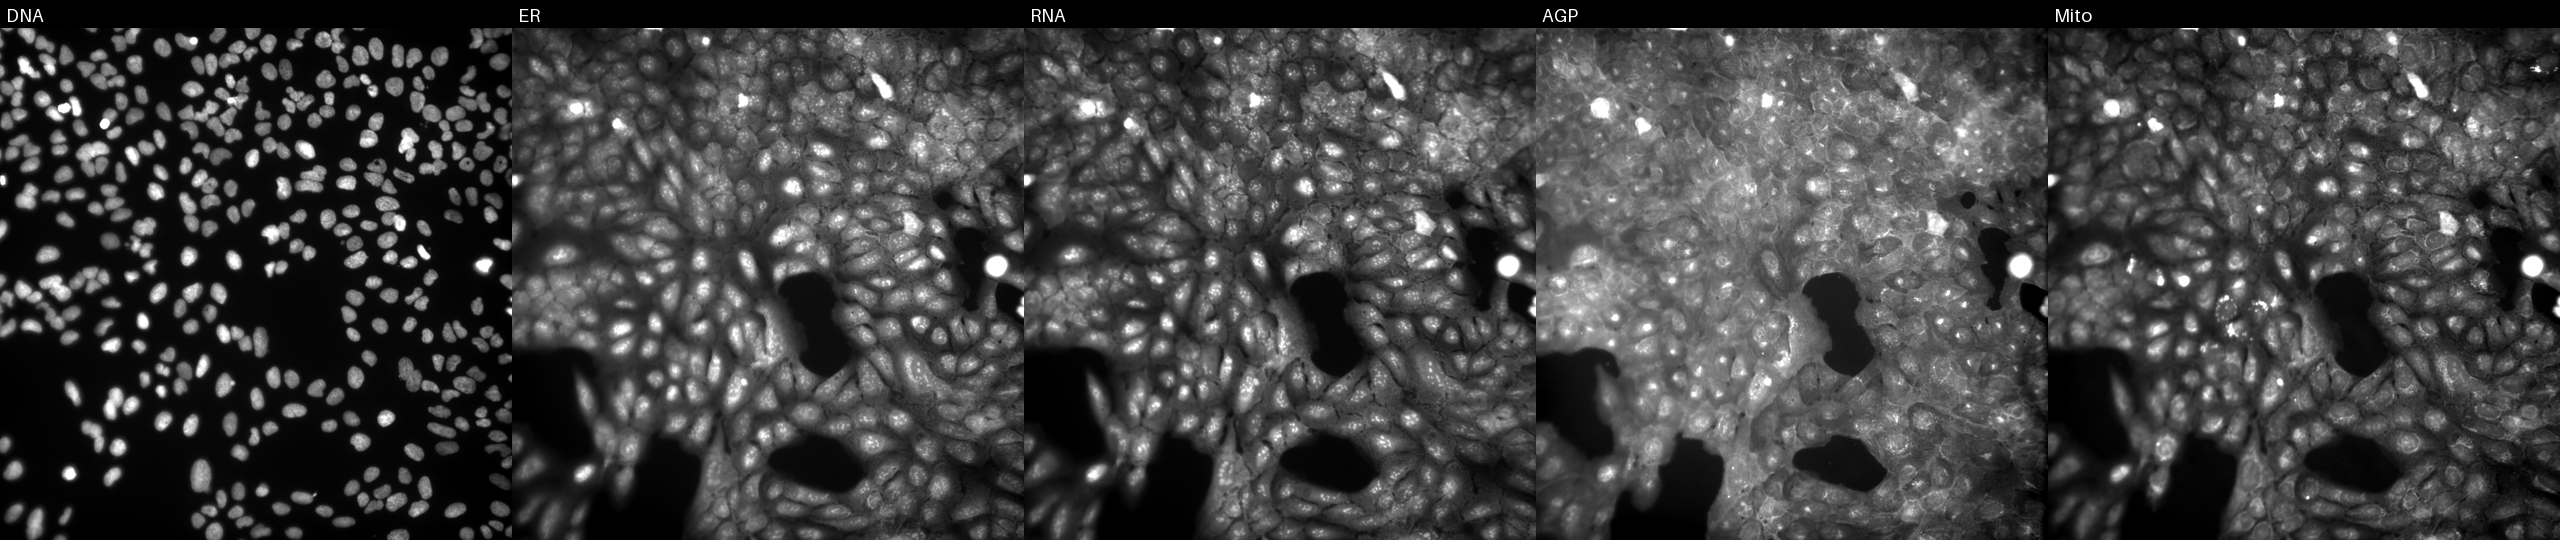
This image strip shows the five Cell Painting channels for a single field of U2OS cells treated with a small-molecule compound. The five panels, left to right, show DNA (nuclei); ER (endoplasmic reticulum); RNA (nucleoli and cytoplasmic RNA); AGP (actin cytoskeleton, Golgi, and plasma membrane); Mito (mitochondria).